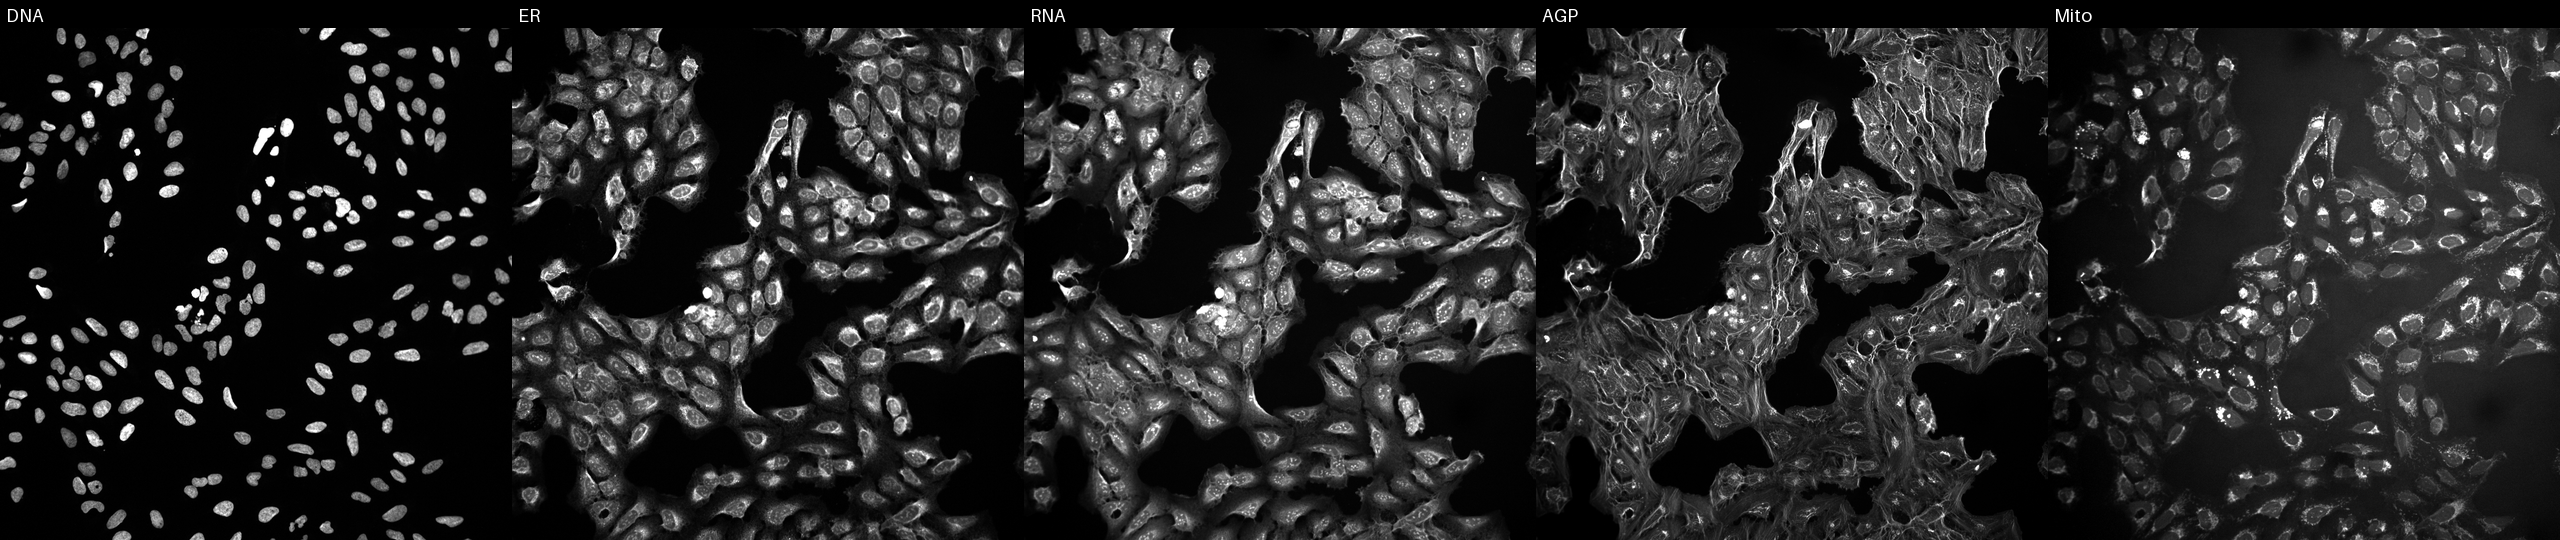
JUMP Cell Painting — COMPOUND plate. U2OS cells perturbed with a small-molecule compound. Channels (left→right): DNA, ER, RNA, AGP, and Mito.